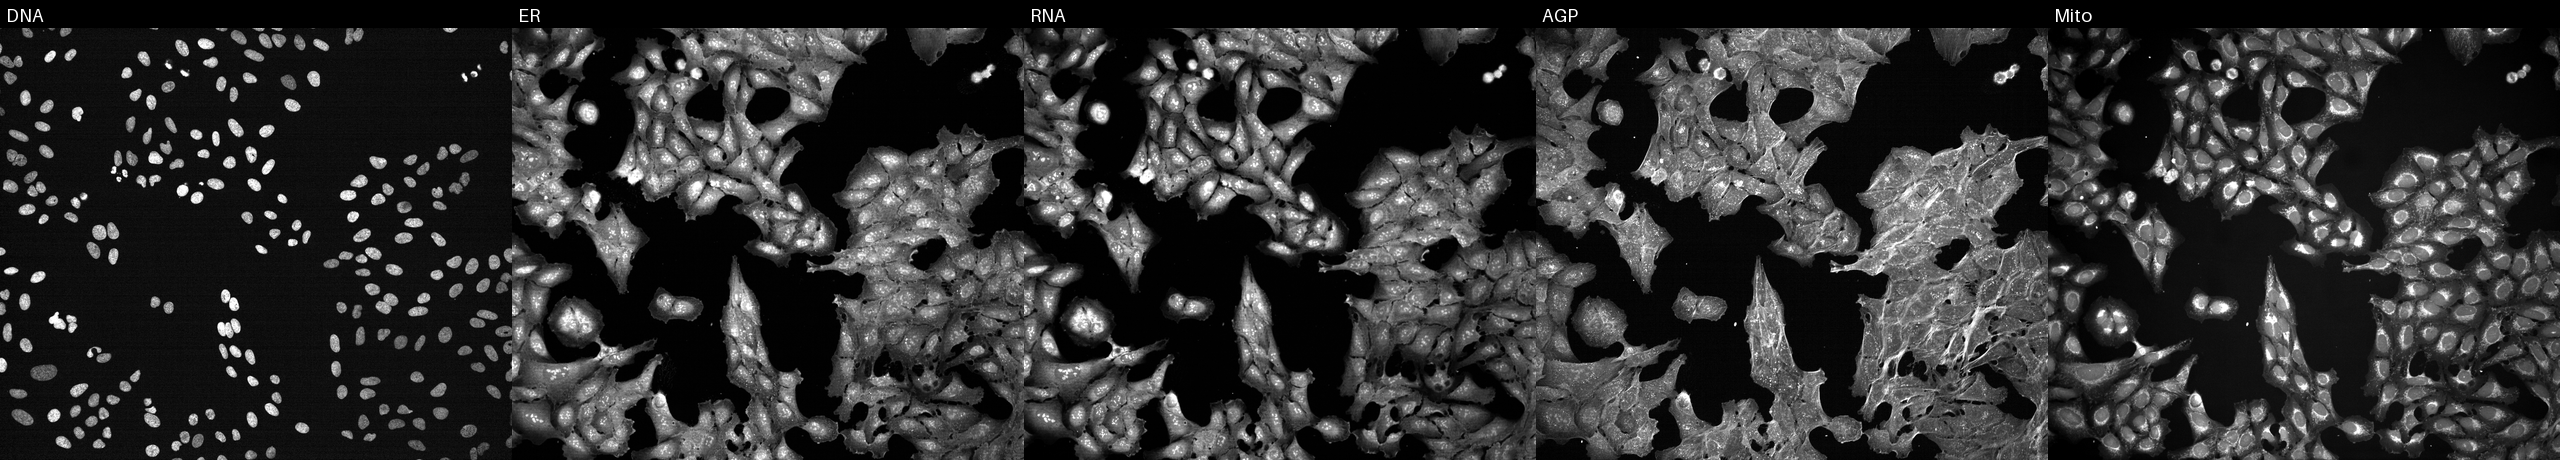
Channels (left→right): DNA (nuclei); ER (endoplasmic reticulum); RNA (nucleoli and cytoplasmic RNA); AGP (actin cytoskeleton, Golgi, and plasma membrane); Mito (mitochondria). U2OS osteosarcoma cells exposed to a small-molecule compound [SMILES: CC(=O)SCC(Cc1ccccc1)C(=O)NCC(=O)OCc1ccccc1] (JUMP id JCP2022_063174). Cell Painting assay, JUMP-CP dataset.